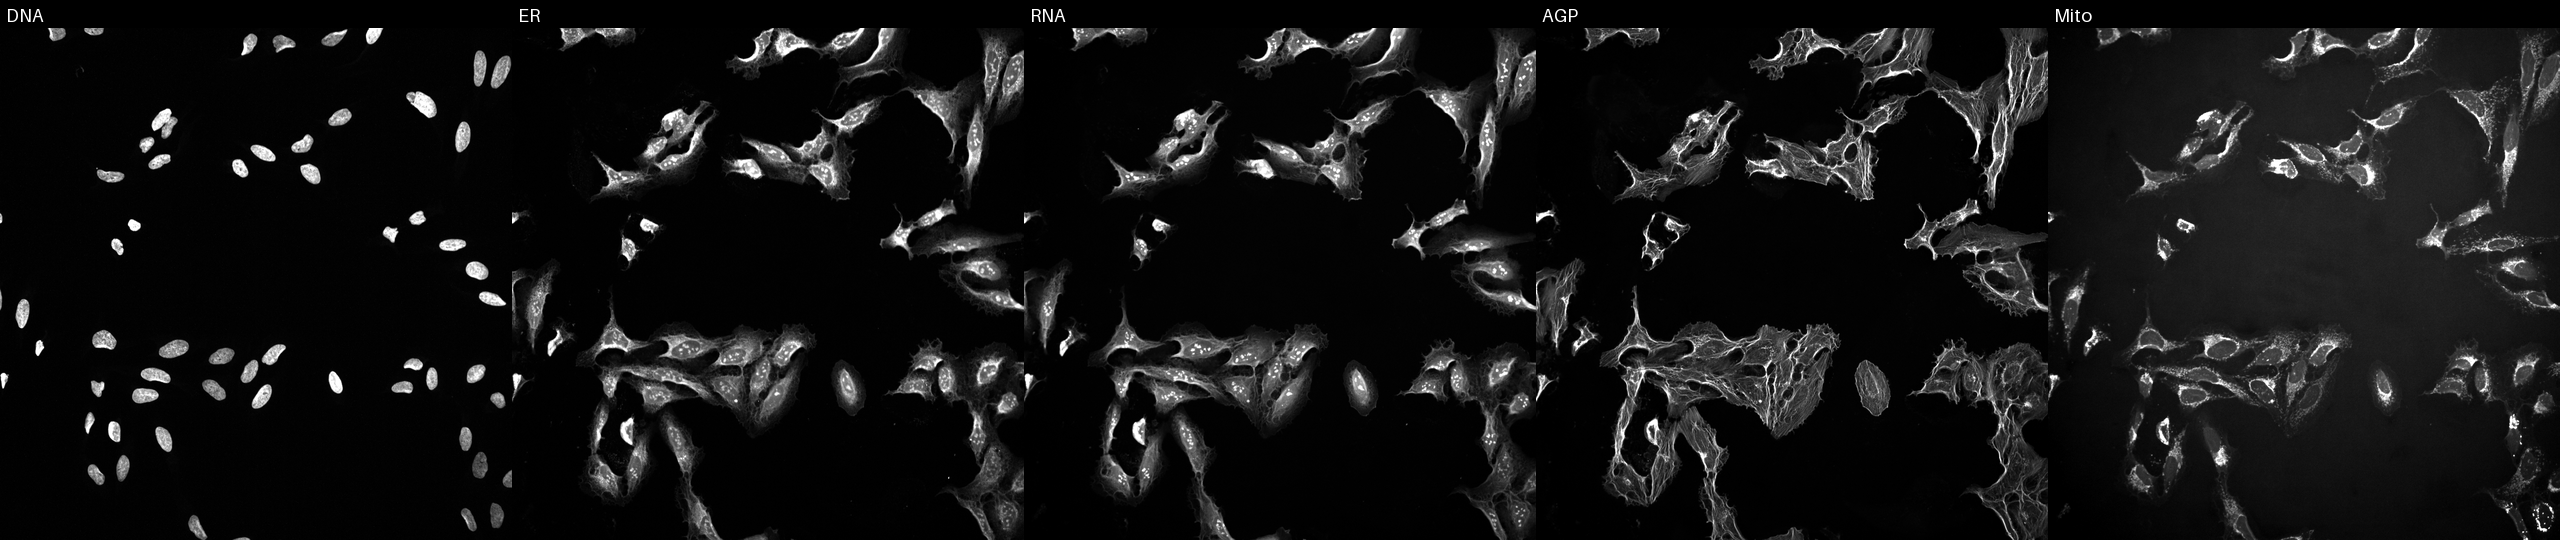
High-content fluorescence microscopy (Cell Painting). Cell line: U2OS. Perturbation: treated with a small-molecule compound (InChIKey IPSSXIMJJXSJQB-UHFFFAOYSA-N). Panels show, left to right, DNA, ER, RNA, AGP, and Mito. Source 10, plate Dest210726-160150, well L05.